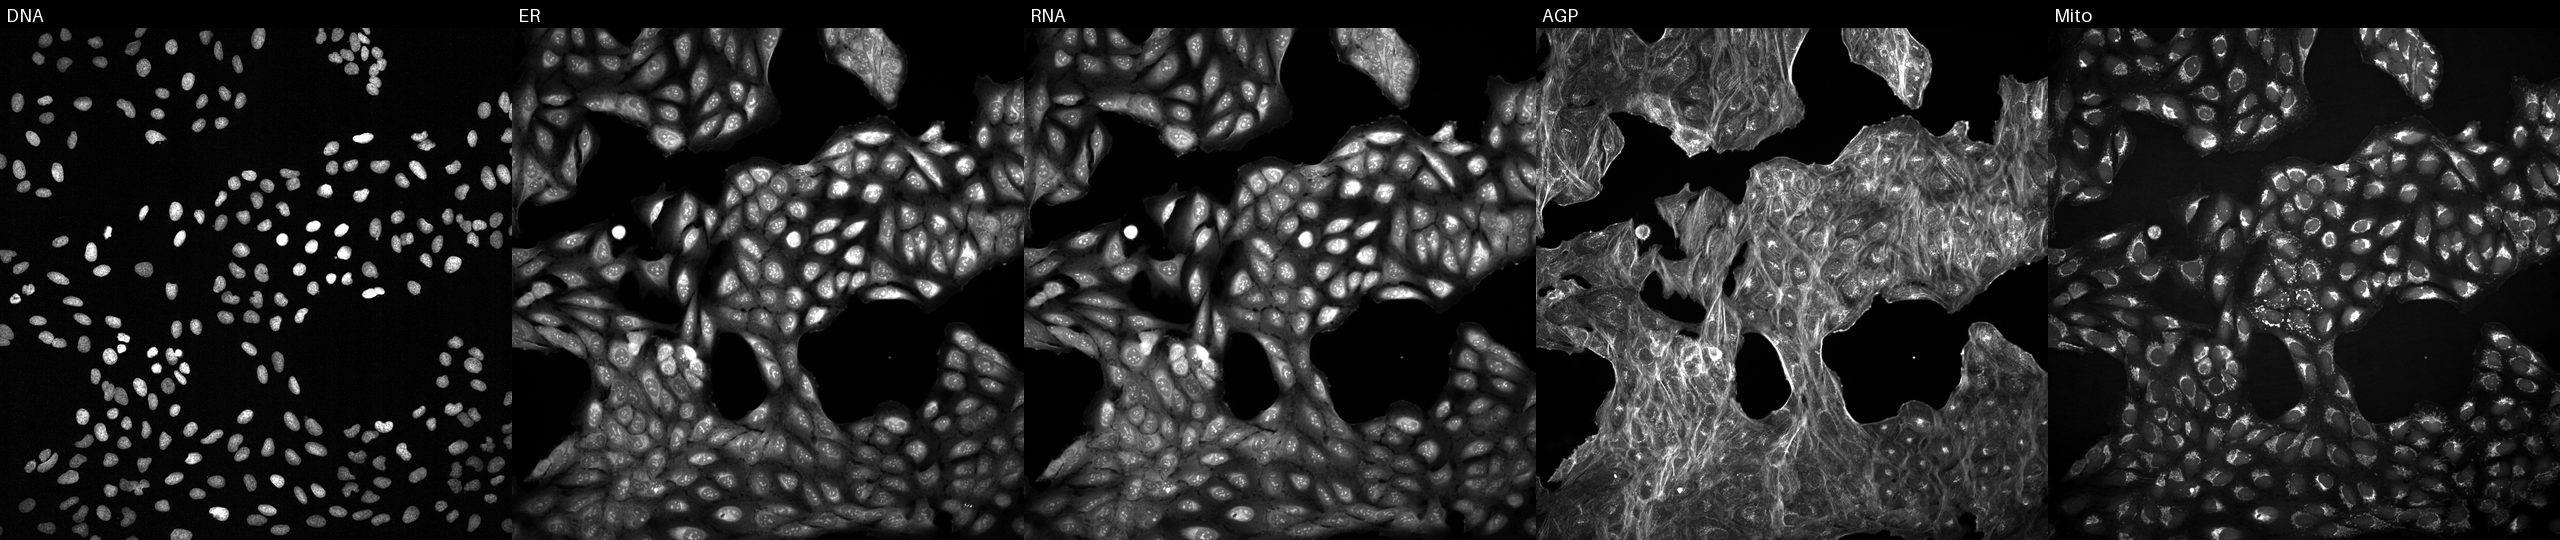
This image strip shows the five Cell Painting channels for a single field of U2OS cells treated with a small-molecule compound (InChIKey LWWHOZQCVZRTNT-UHFFFAOYSA-N). Panels show, left to right, Hoechst 33342, concanavalin A, SYTO 14, phalloidin and WGA, MitoTracker.